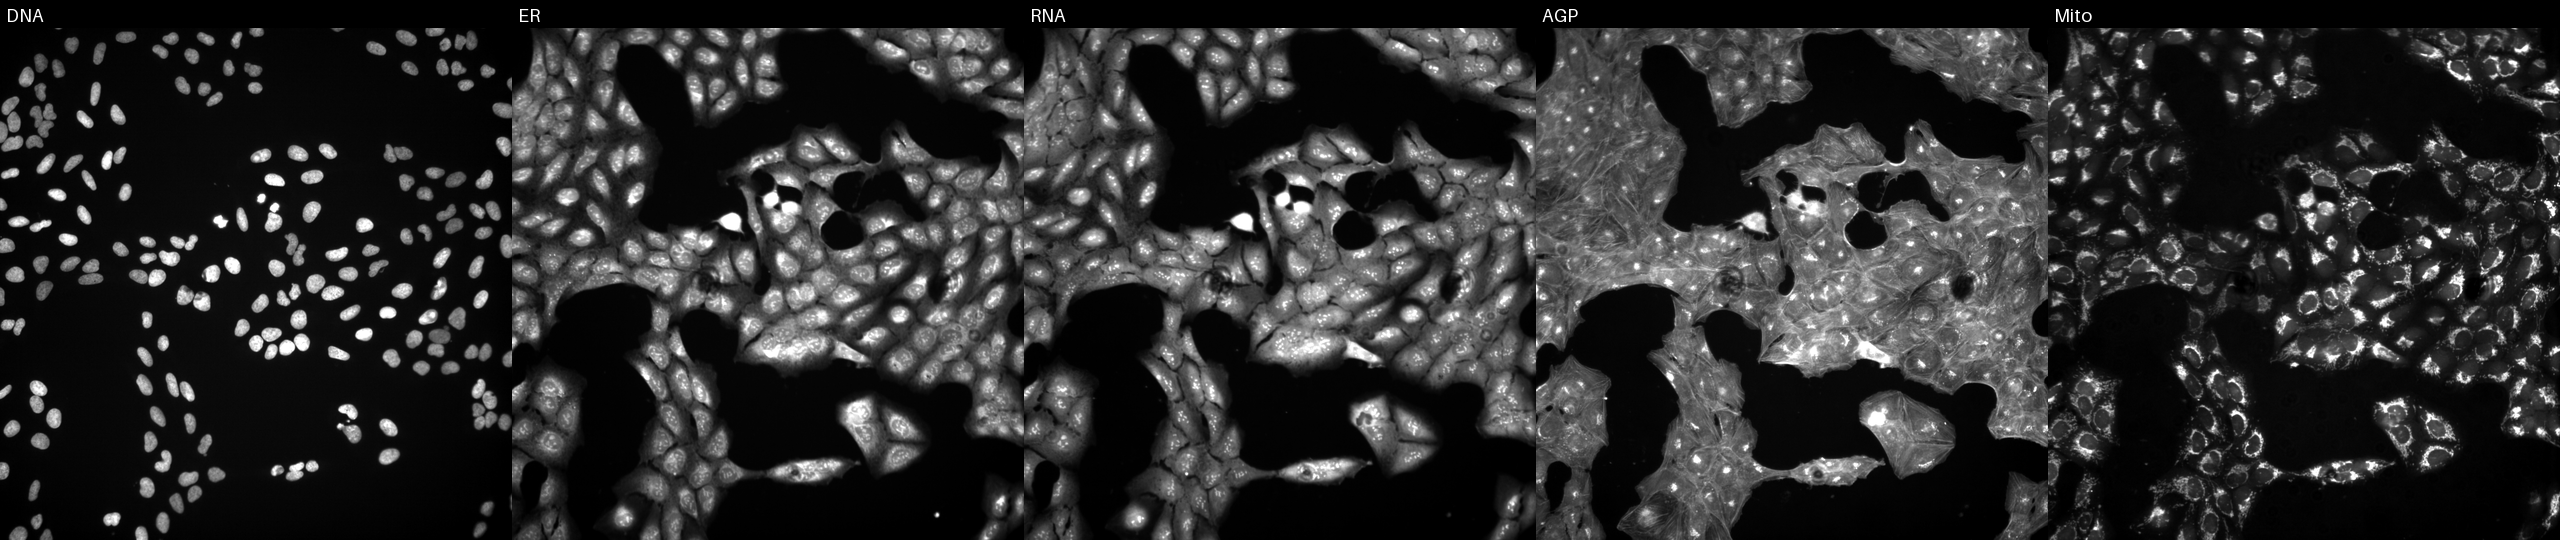
Five-channel Cell Painting image of U2OS cells treated with DMSO vehicle only (negative control). Channels (left→right): Hoechst 33342, concanavalin A, SYTO 14, phalloidin and WGA, MitoTracker.